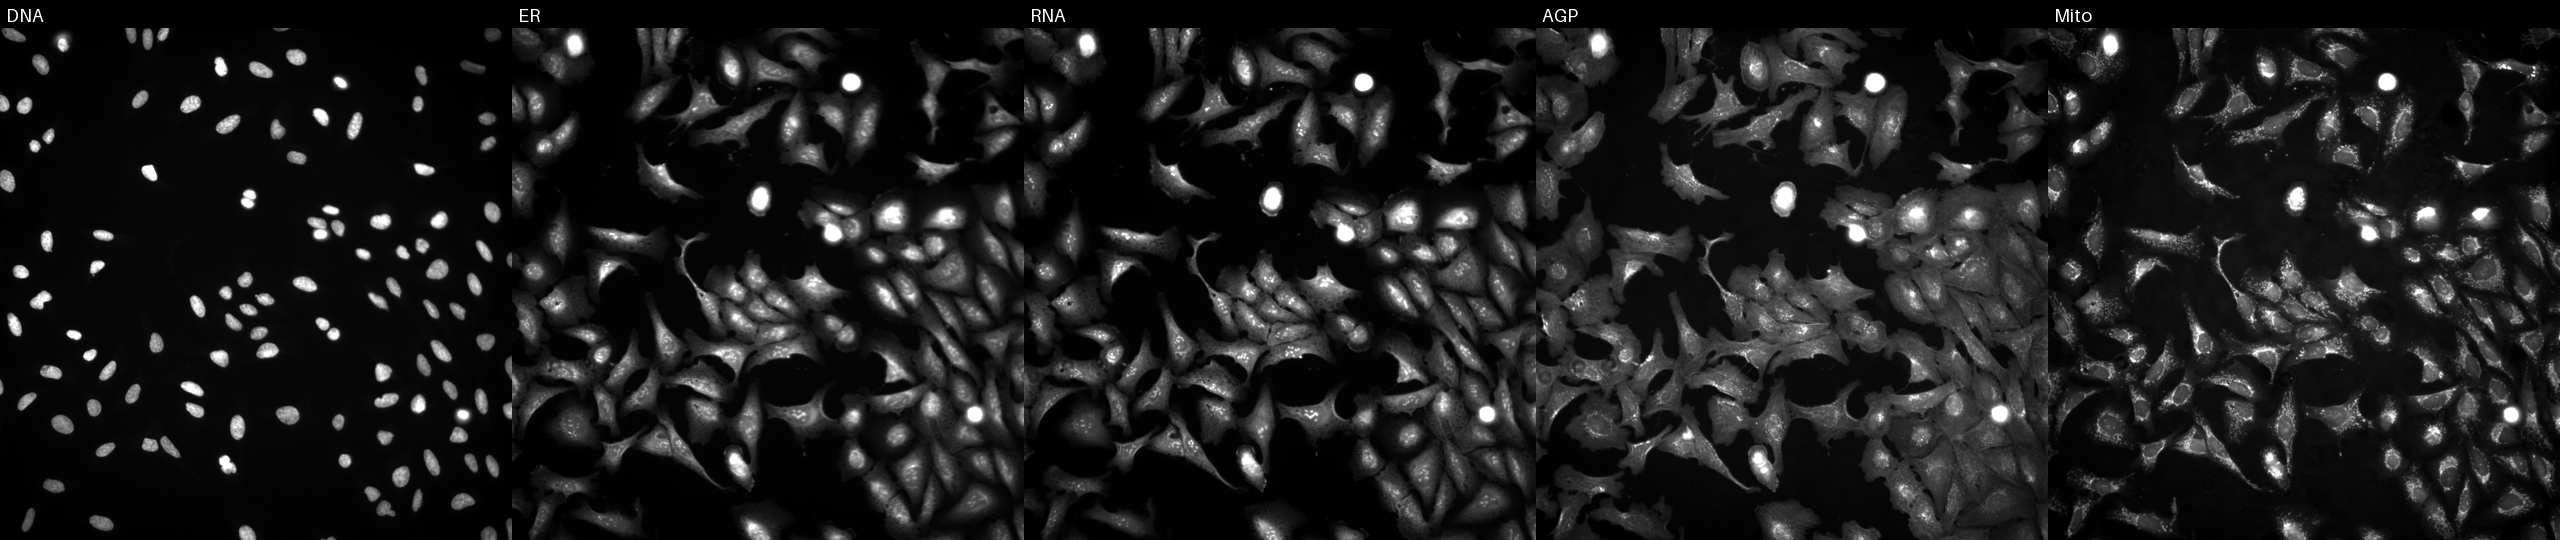
Five-channel Cell Painting image of U2OS cells overexpressing TULP1 via ORF transduction. The five panels, left to right, show DNA (nuclei); ER (endoplasmic reticulum); RNA (nucleoli and cytoplasmic RNA); AGP (actin cytoskeleton, Golgi, and plasma membrane); Mito (mitochondria).